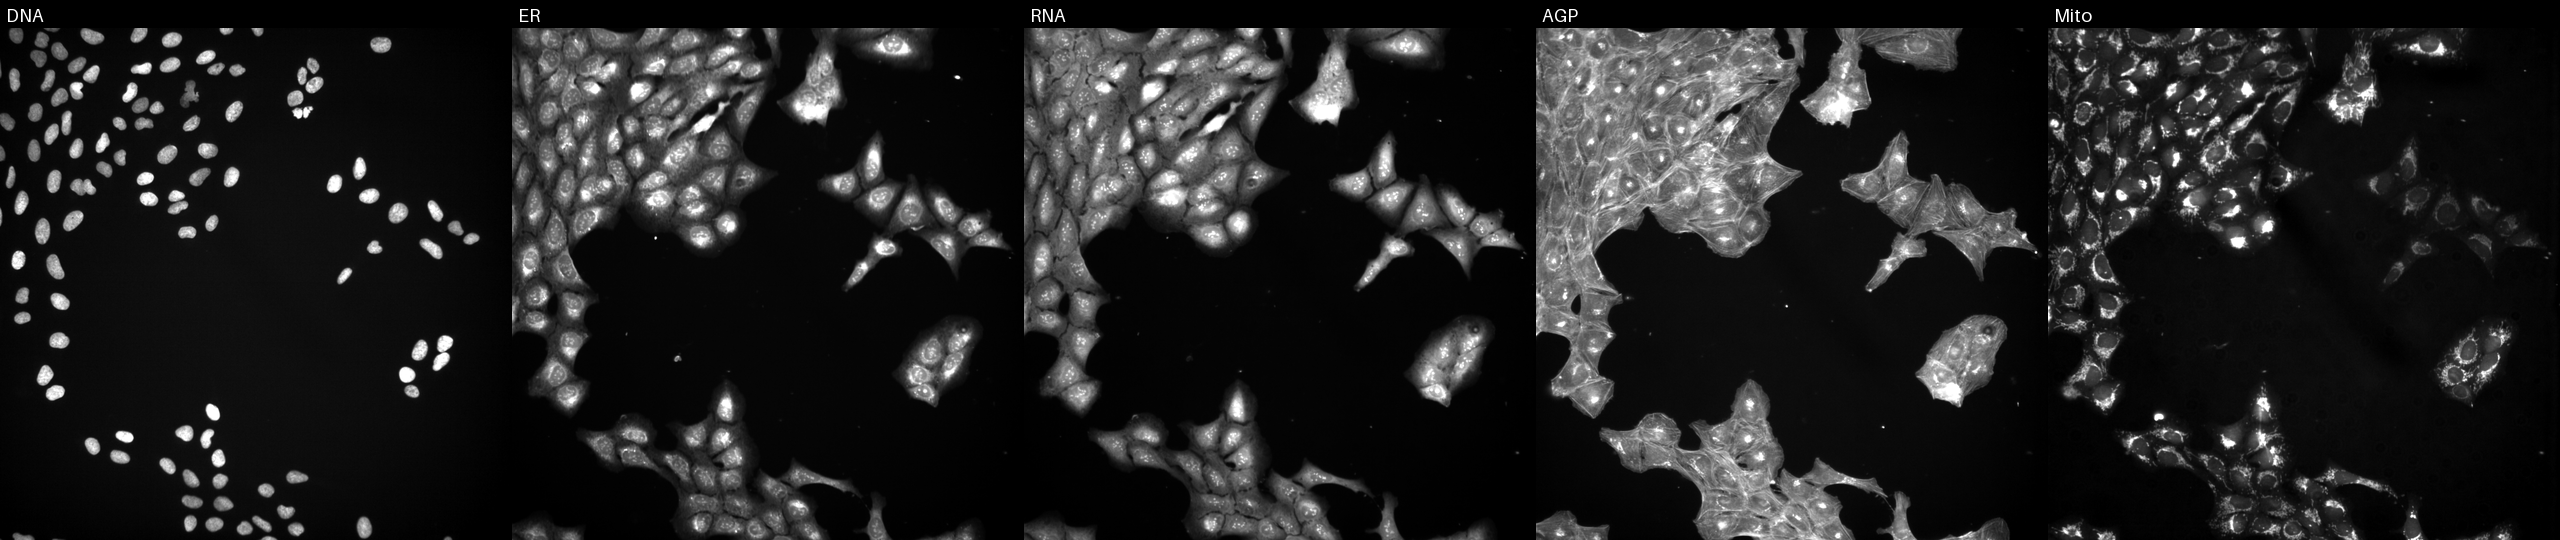
This image strip shows the five Cell Painting channels for a single field of U2OS cells treated with a small-molecule compound. From left to right: Hoechst 33342, concanavalin A, SYTO 14, phalloidin and WGA, MitoTracker.